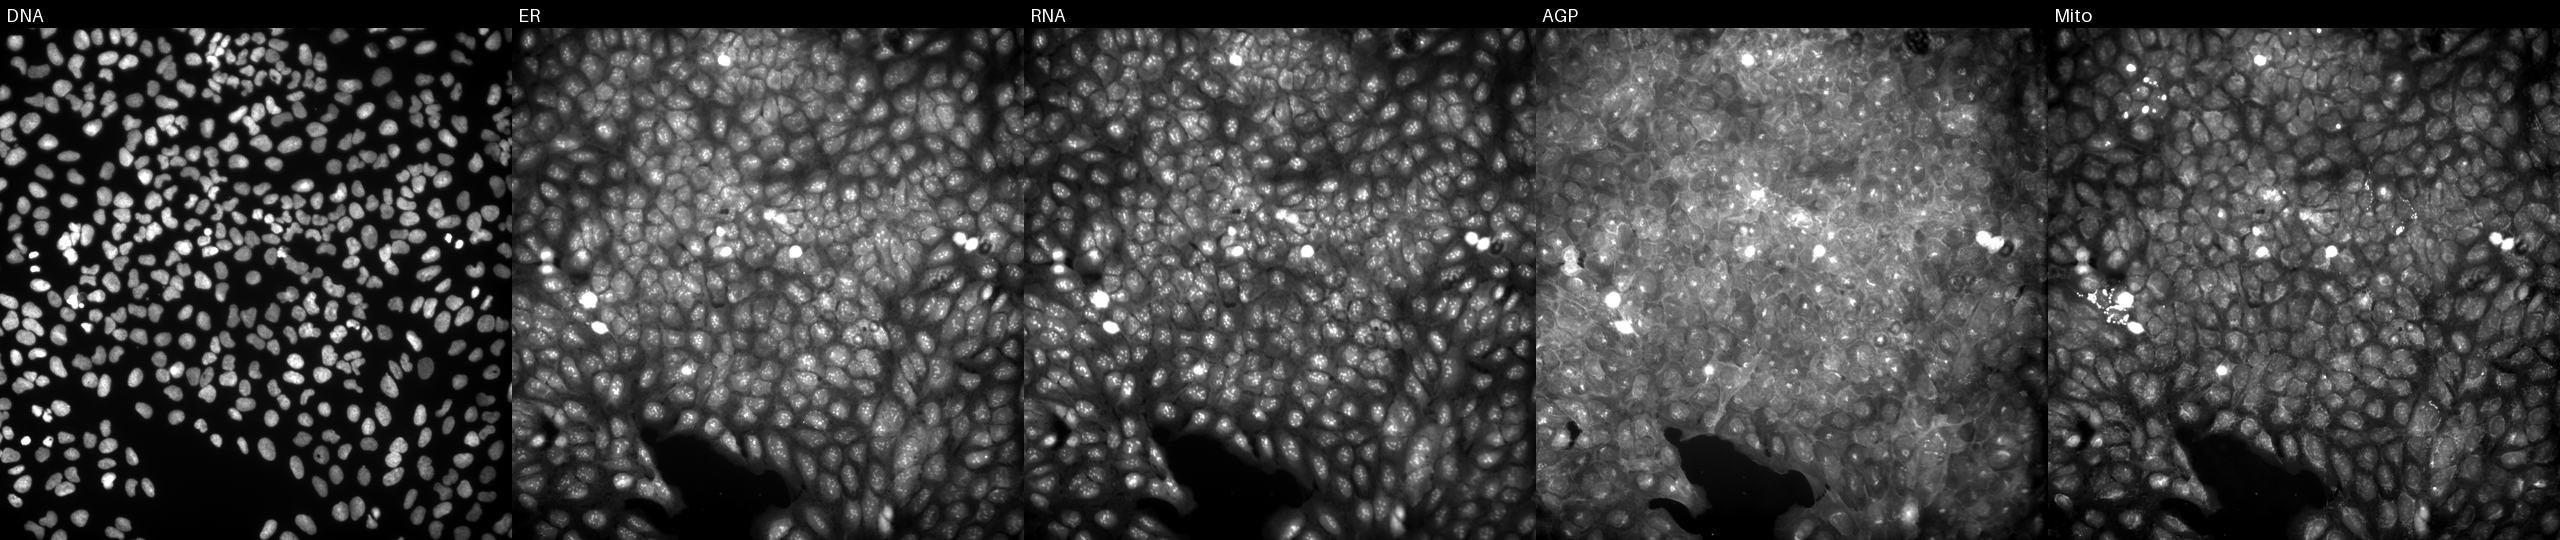
Five-channel Cell Painting image of U2OS cells treated with a small-molecule compound (InChIKey AEDSLTJAPCWWFQ-UHFFFAOYSA-N) [SMILES: COc1ccc(C(=O)NCc2ccc(S(N)(=O)=O)cc2)cc1OC] (JUMP id JCP2022_000805). The five panels, left to right, show Hoechst 33342, concanavalin A, SYTO 14, phalloidin and WGA, MitoTracker.